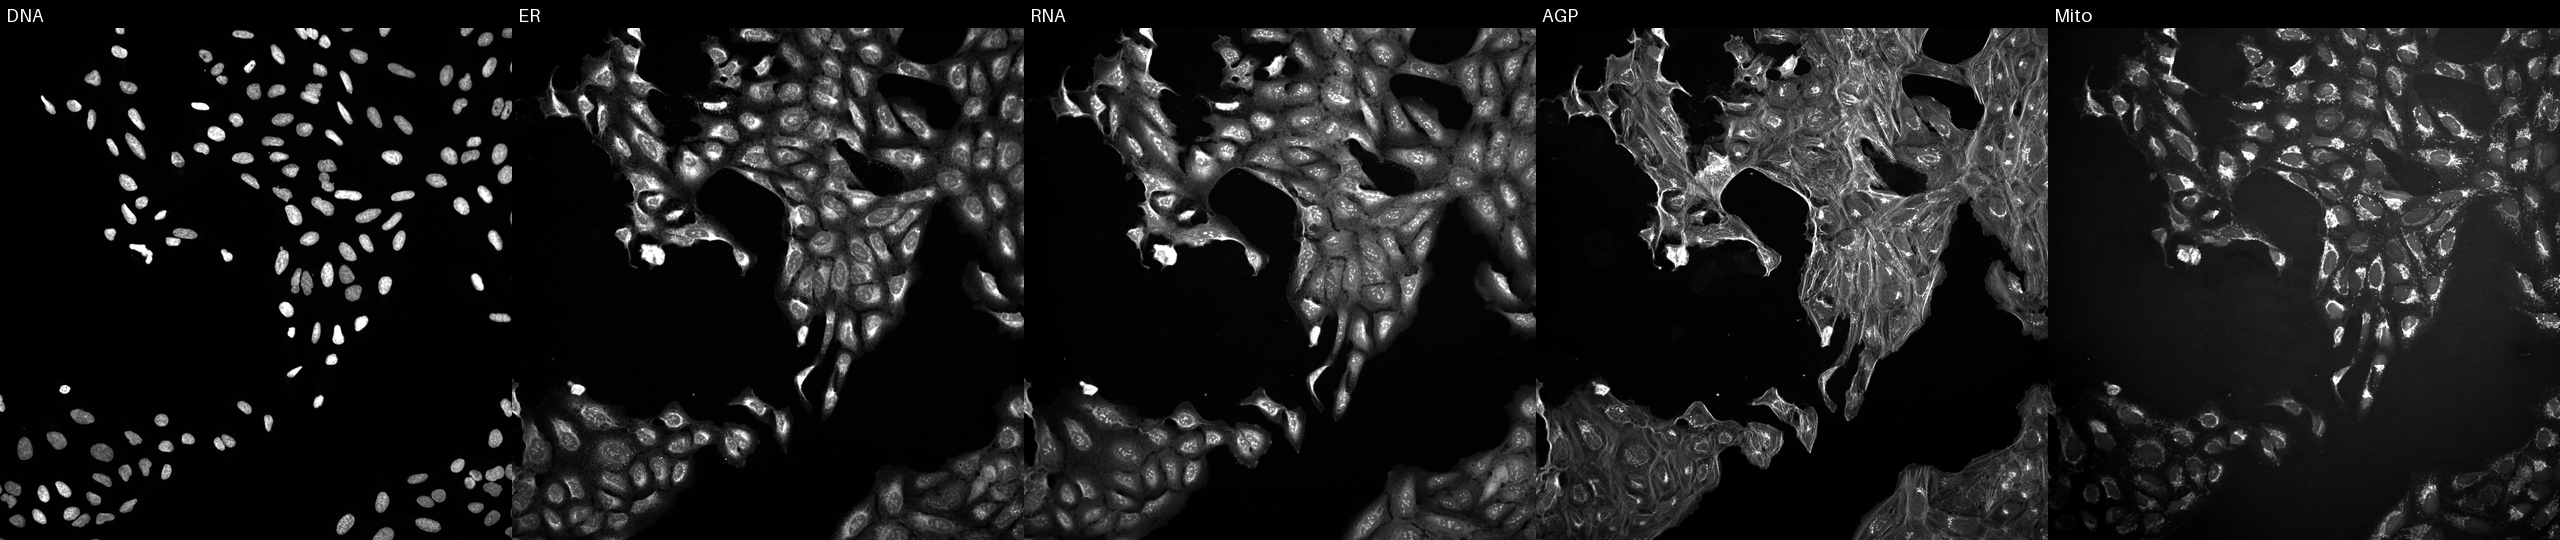
High-content fluorescence microscopy (Cell Painting). Cell line: U2OS. Perturbation: treated with a small-molecule compound (InChIKey VXVXCHMAEIFPEB-UHFFFAOYSA-N) (JUMP id JCP2022_097033). The five panels, left to right, show DNA (nuclei); ER (endoplasmic reticulum); RNA (nucleoli and cytoplasmic RNA); AGP (actin cytoskeleton, Golgi, and plasma membrane); Mito (mitochondria).